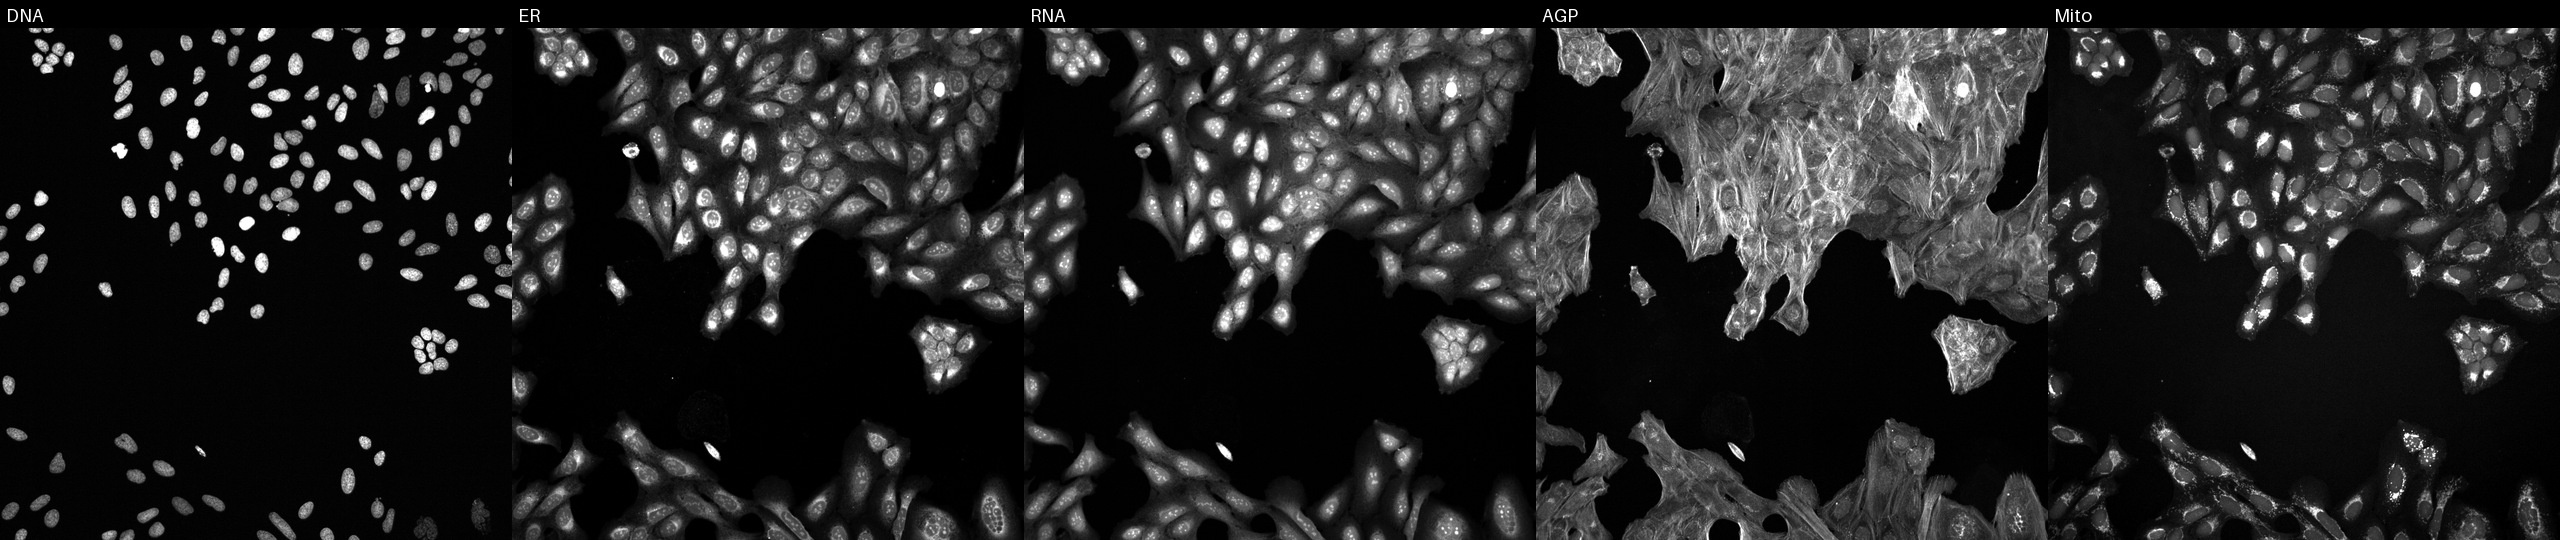
JUMP Cell Painting — COMPOUND plate. U2OS cells perturbed with a small-molecule compound (InChIKey PREAZJNQAQYTBX-UHFFFAOYSA-N). Panels show, left to right, DNA, ER, RNA, AGP, and Mito.